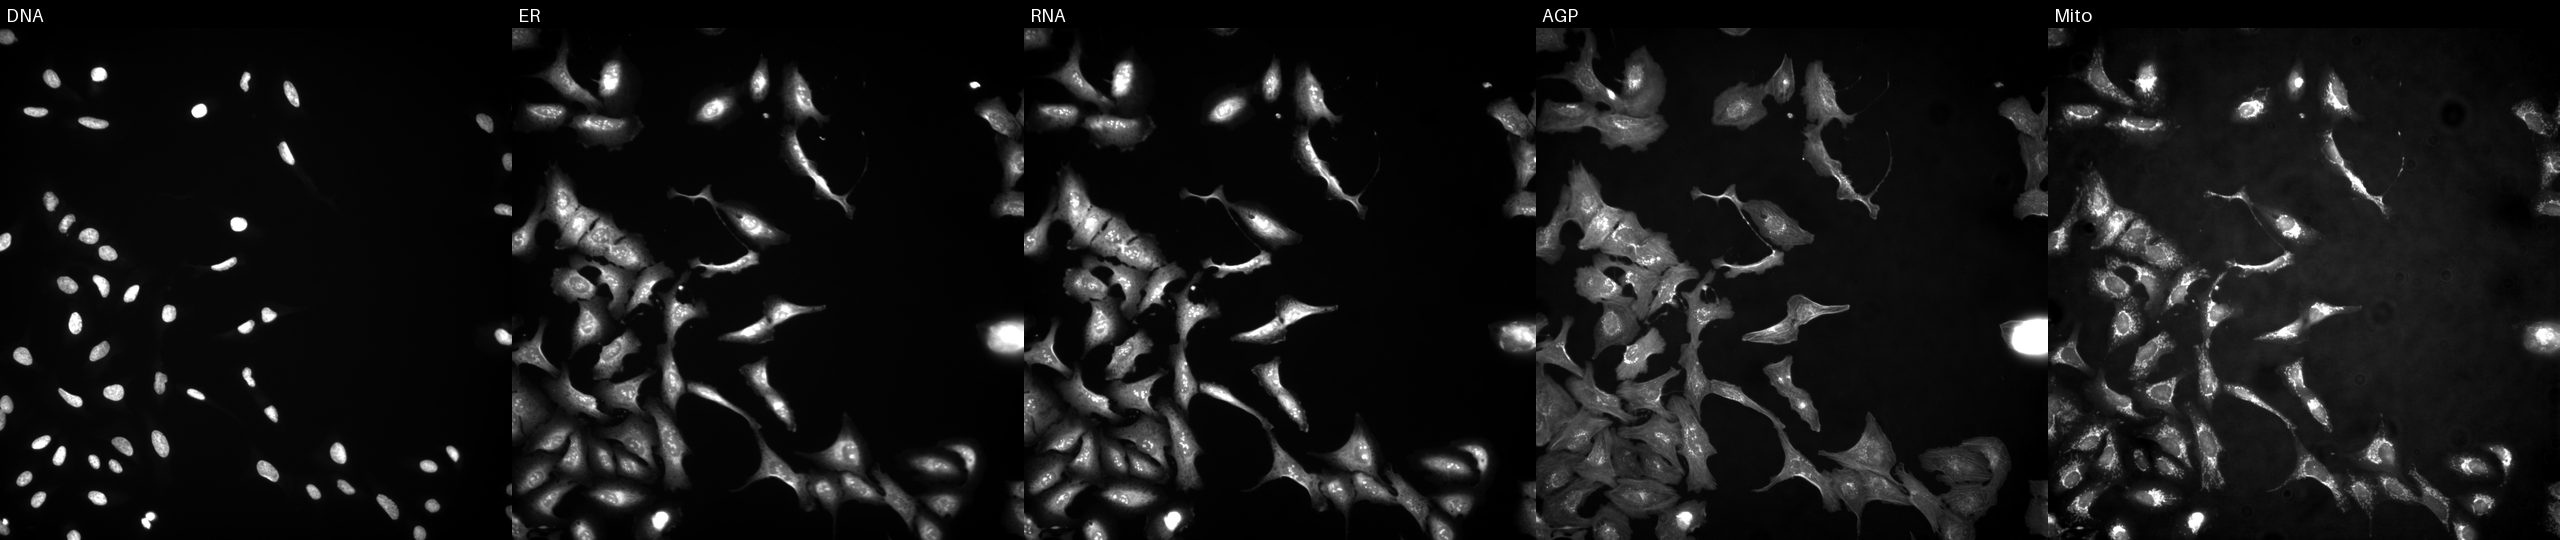
U2OS cells, Cell Painting assay, with QRSL1 overexpressed (ORF). Channels (left→right): Hoechst 33342, concanavalin A, SYTO 14, phalloidin and WGA, MitoTracker. Each panel is percentile-stretched 16-bit fluorescence.